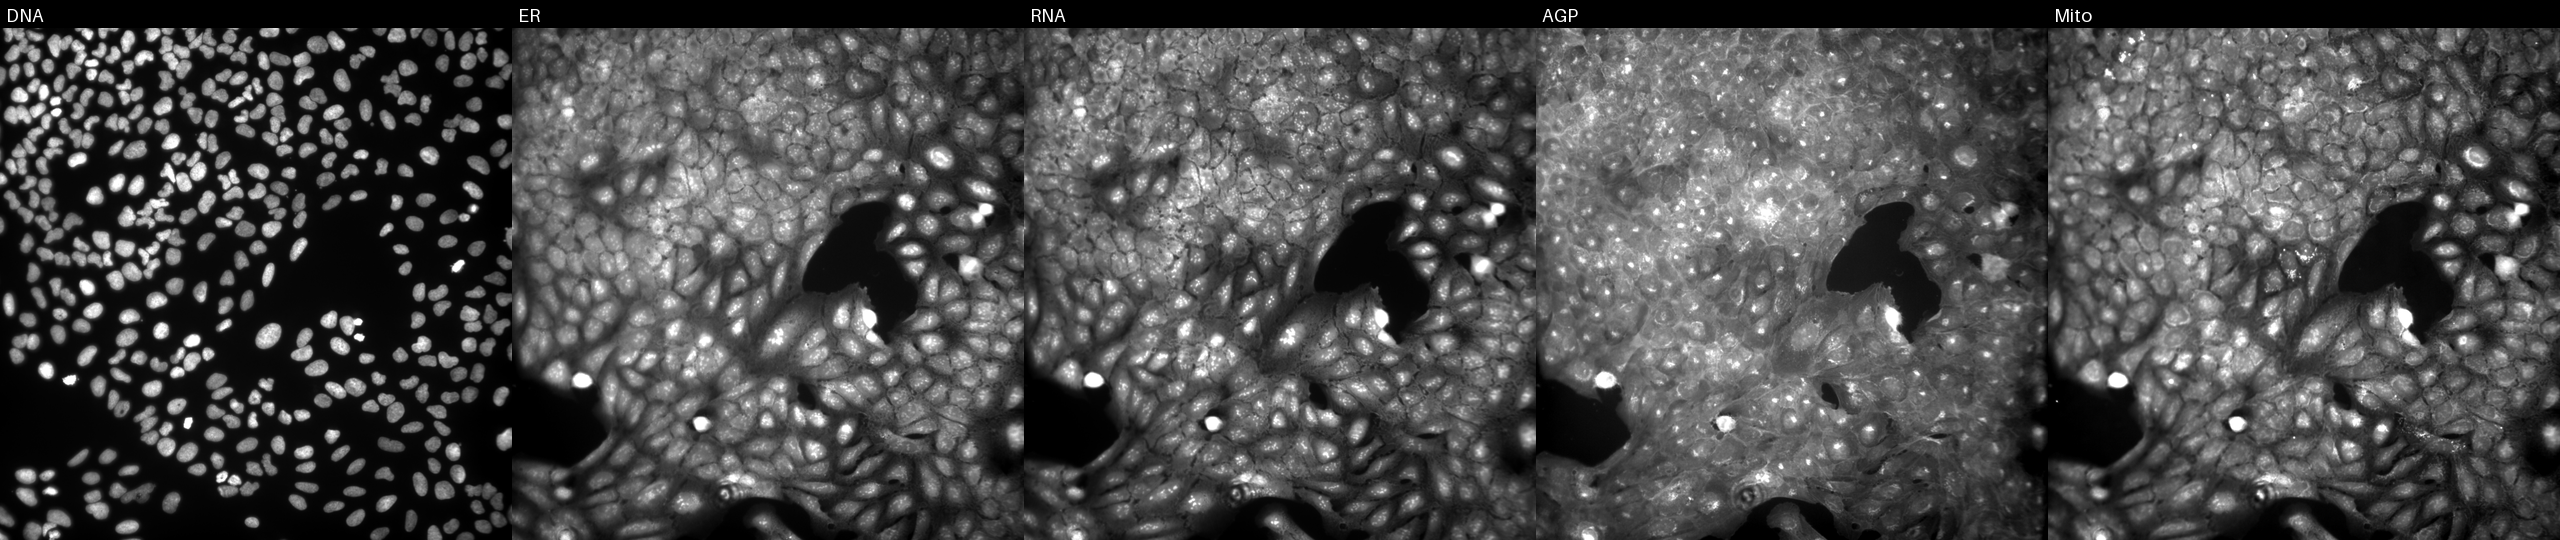
The five panels, left to right, show DNA, ER, RNA, AGP, and Mito. U2OS osteosarcoma cells exposed to a small-molecule compound (InChIKey NLMIKGRRXHDHIP-UHFFFAOYSA-N). Cell Painting assay, JUMP-CP dataset.